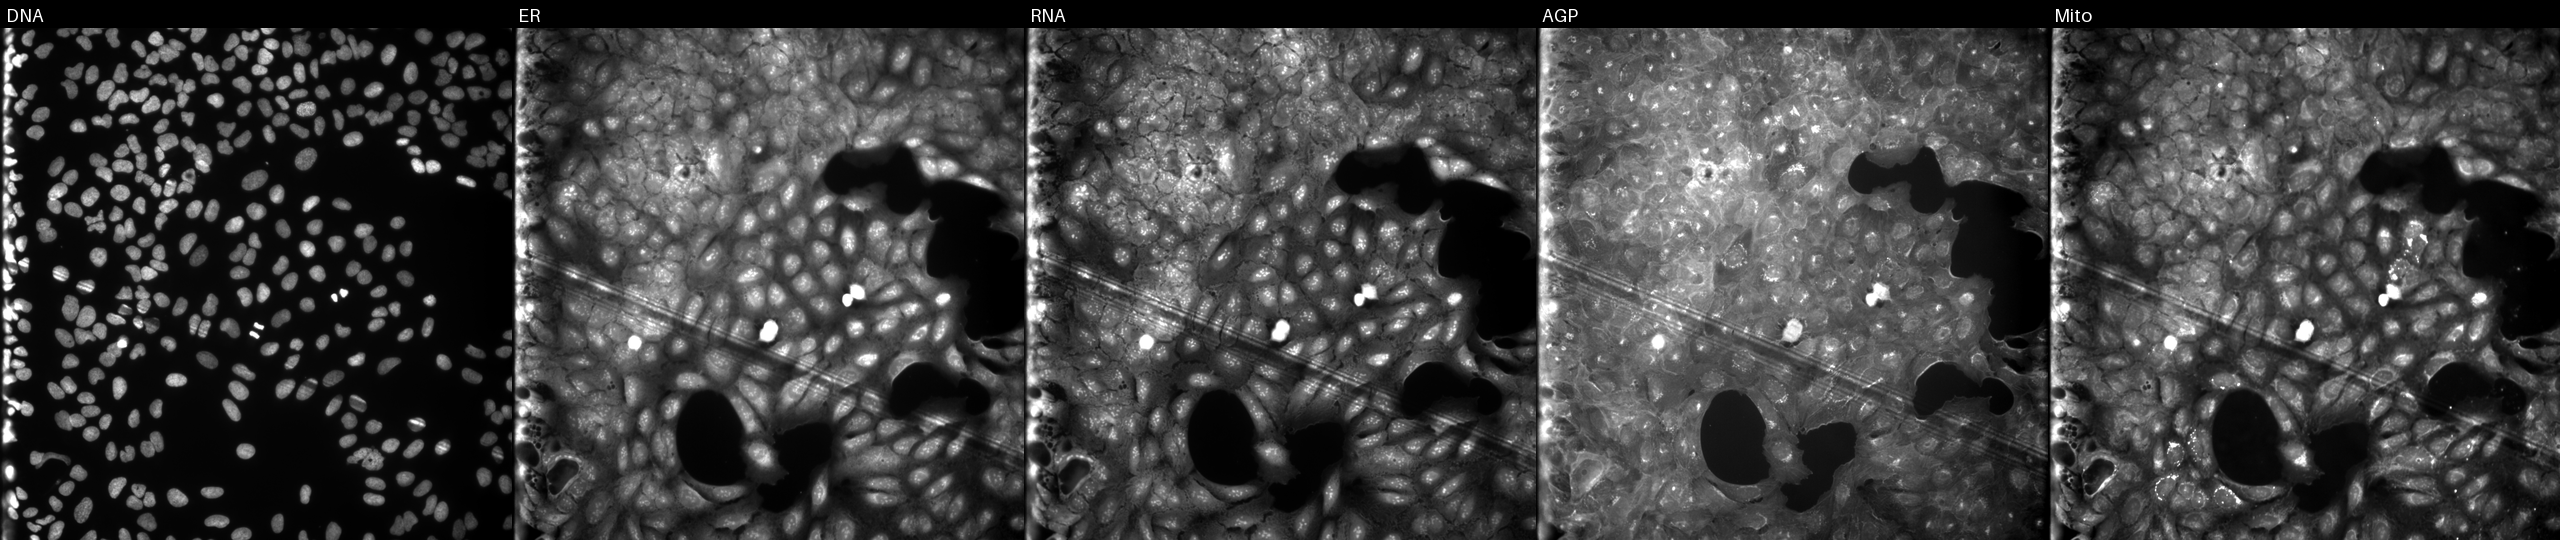
U2OS cells, Cell Painting assay, treated with a small-molecule compound (InChIKey XOMFCDSHBZZTFI-UHFFFAOYSA-N) [SMILES: O=c1[nH]c(=S)[nH]c(O)c1N=Nc1ccc2c(c1)OCCO2]. The five panels, left to right, show DNA (nuclei); ER (endoplasmic reticulum); RNA (nucleoli and cytoplasmic RNA); AGP (actin cytoskeleton, Golgi, and plasma membrane); Mito (mitochondria). Each panel is percentile-stretched 16-bit fluorescence.